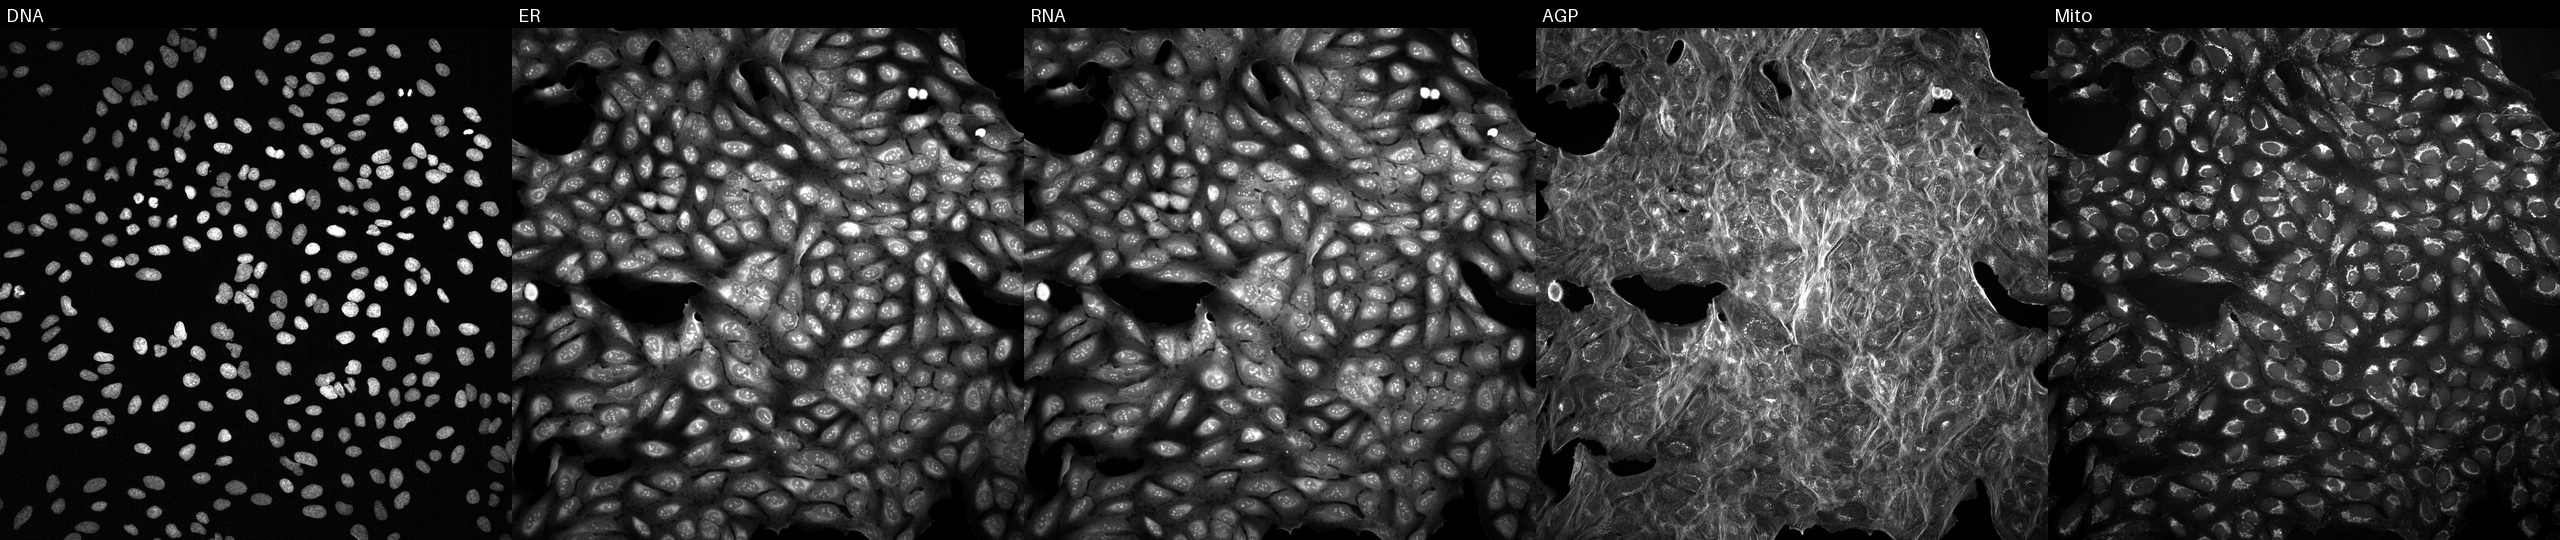
Five-channel Cell Painting image of U2OS cells treated with a small-molecule compound (InChIKey NYNZQNWKBKUAII-UHFFFAOYSA-N). The five panels, left to right, show DNA (nuclei); ER (endoplasmic reticulum); RNA (nucleoli and cytoplasmic RNA); AGP (actin cytoskeleton, Golgi, and plasma membrane); Mito (mitochondria).